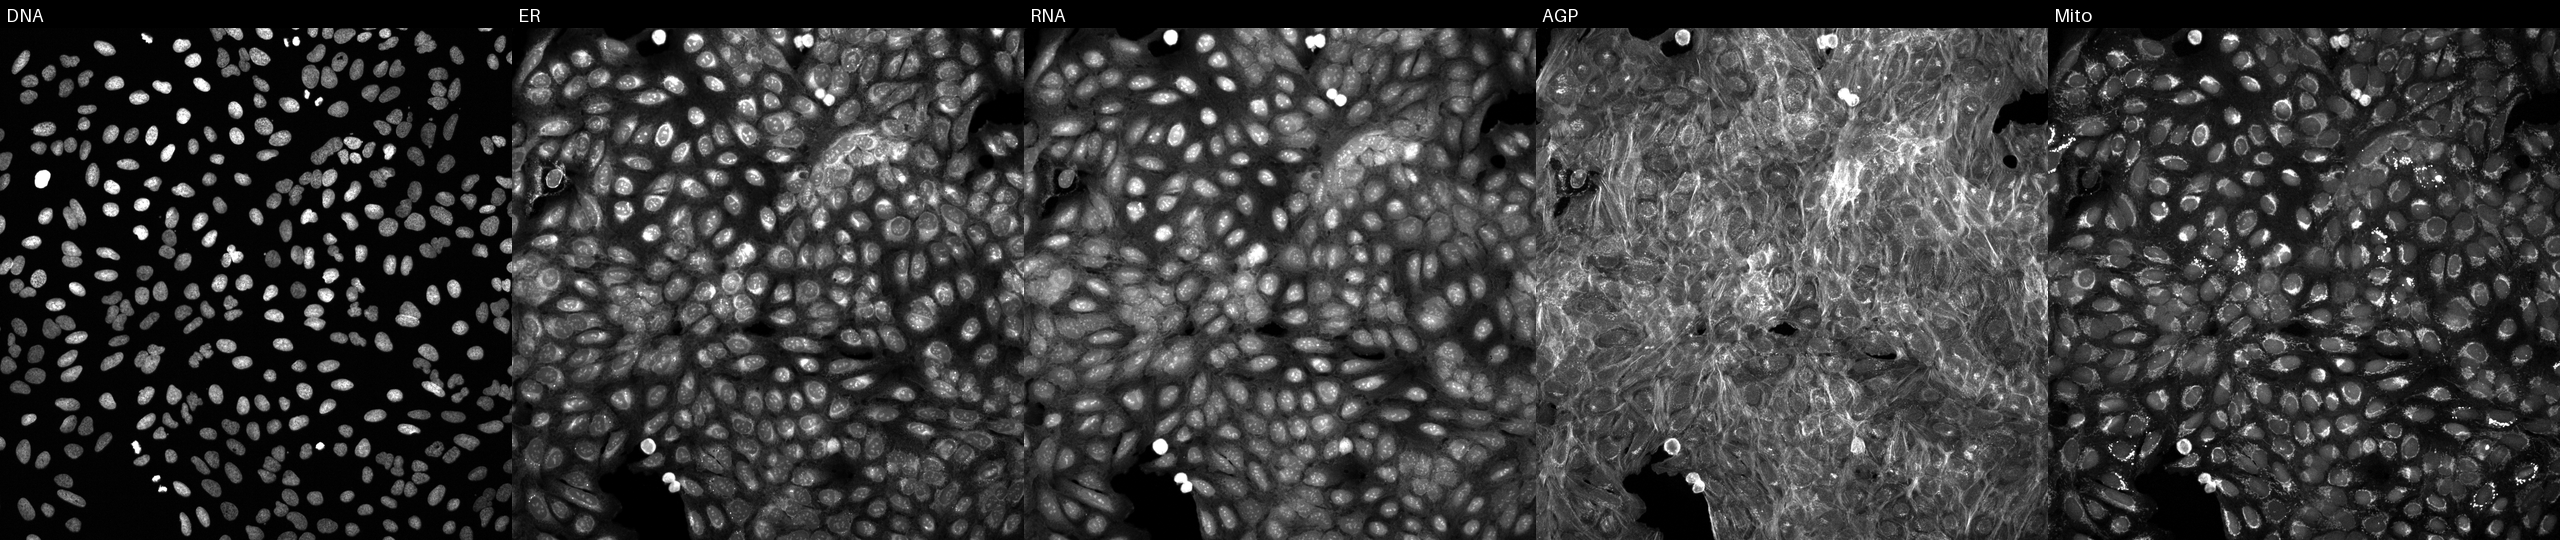
JUMP Cell Painting — TARGET2 plate. U2OS cells exposed to DMSO alone as a negative control. From left to right: DNA, ER, RNA, AGP, and Mito. Source 6, plate 110000294901, well C17.